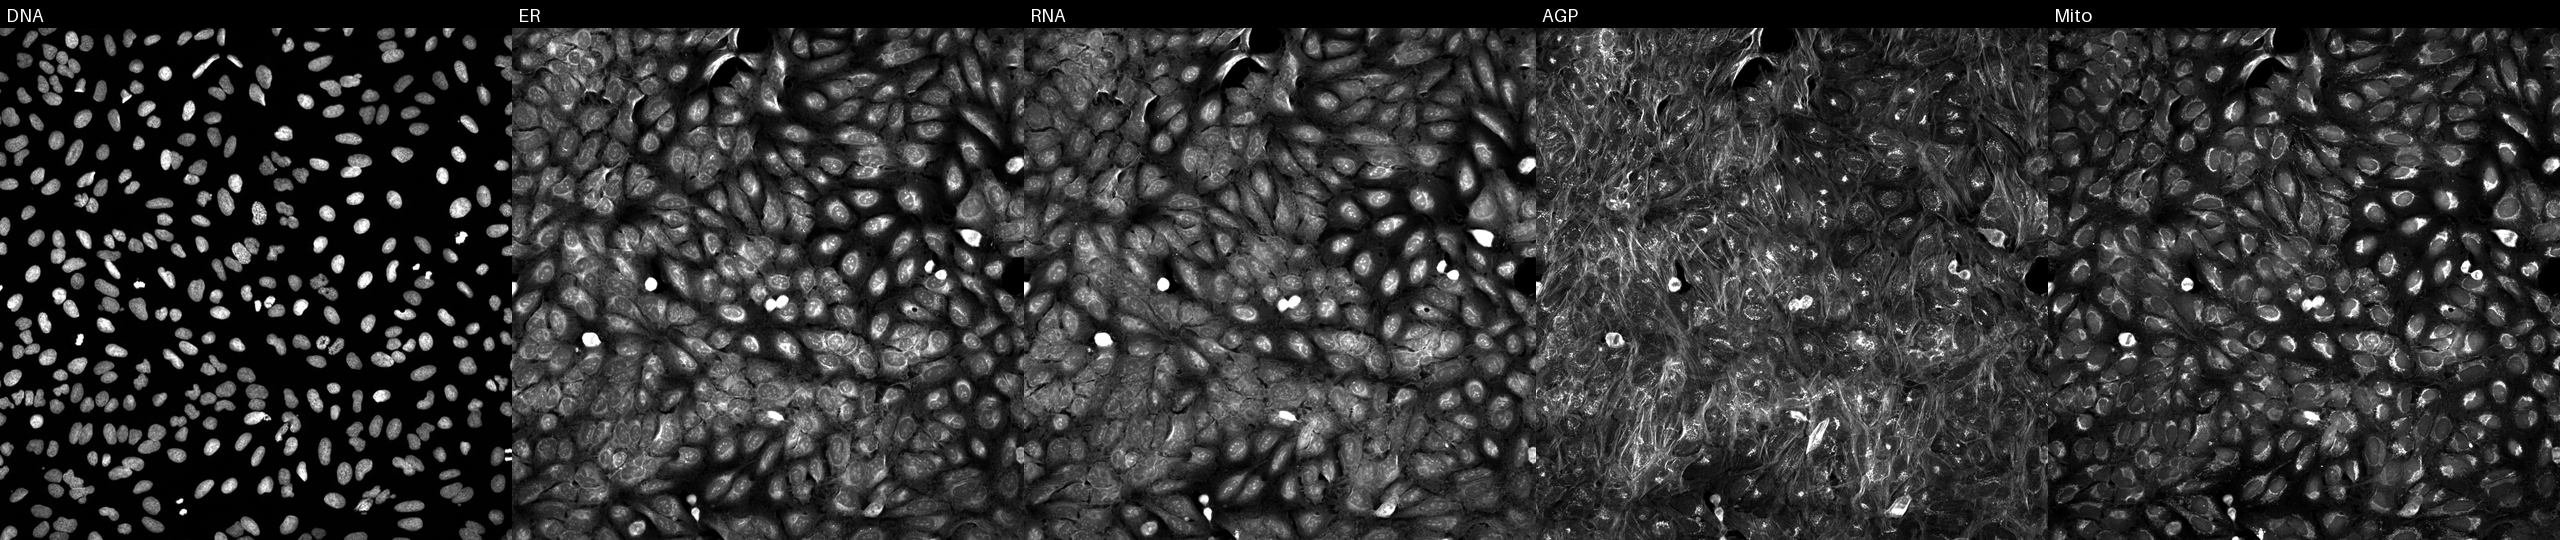
JUMP Cell Painting — TARGET2 plate. U2OS cells perturbed with a small-molecule compound (InChIKey HBUBKKRHXORPQB-UHFFFAOYSA-N). The five panels, left to right, show DNA (nuclei); ER (endoplasmic reticulum); RNA (nucleoli and cytoplasmic RNA); AGP (actin cytoskeleton, Golgi, and plasma membrane); Mito (mitochondria).